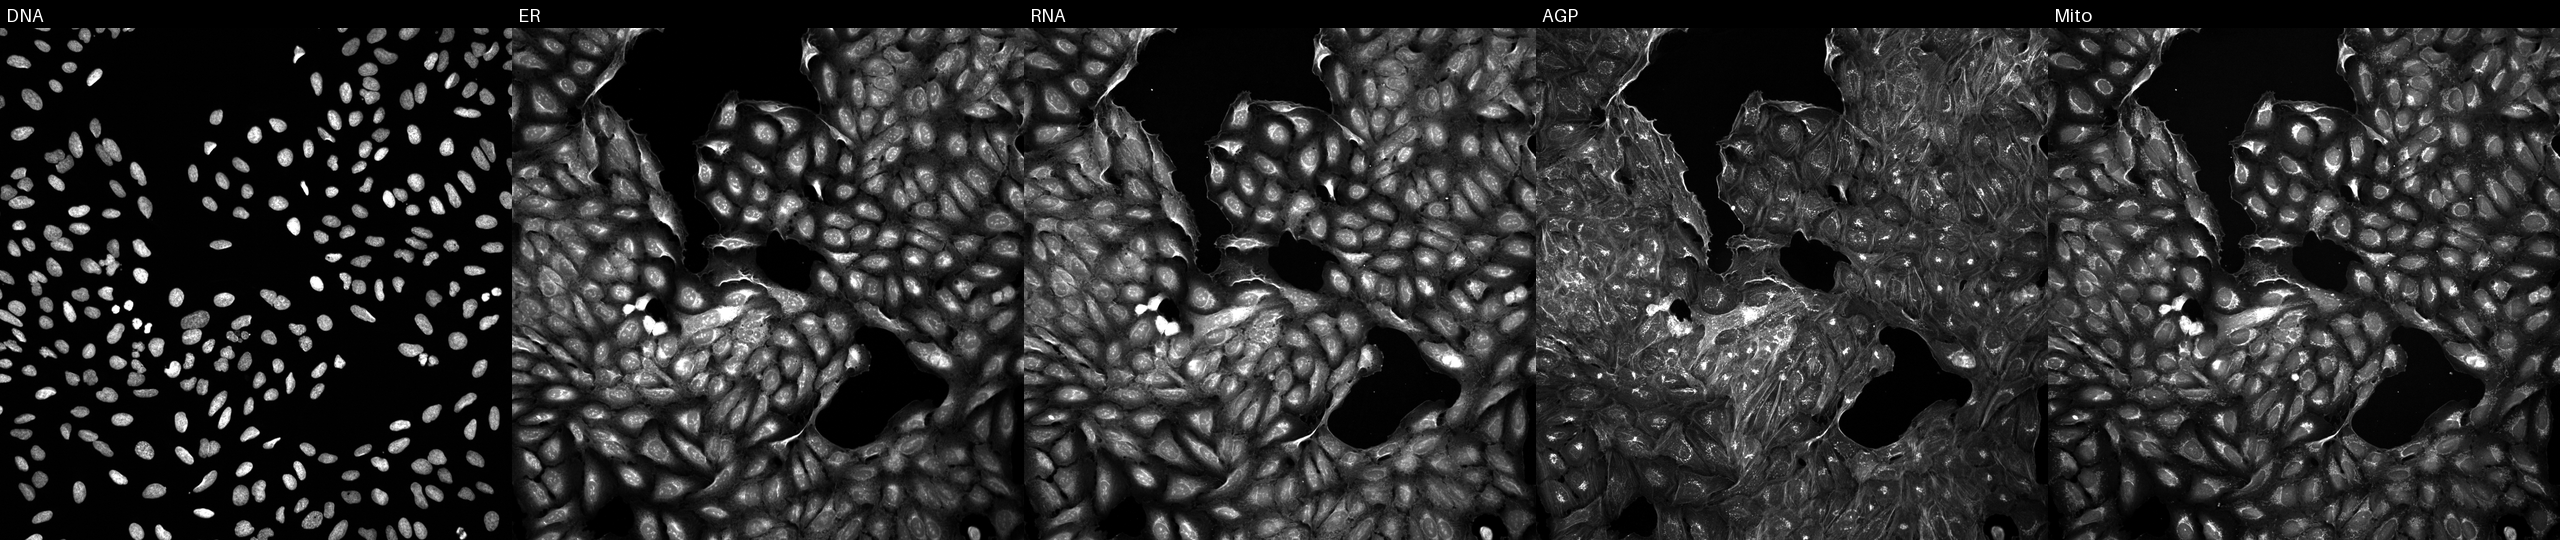
The five panels, left to right, show DNA, ER, RNA, AGP, and Mito. U2OS osteosarcoma cells treated with a small-molecule compound (JUMP id JCP2022_029672). Cell Painting assay, JUMP-CP dataset. Source 5, plate APTJUM106, well K18.